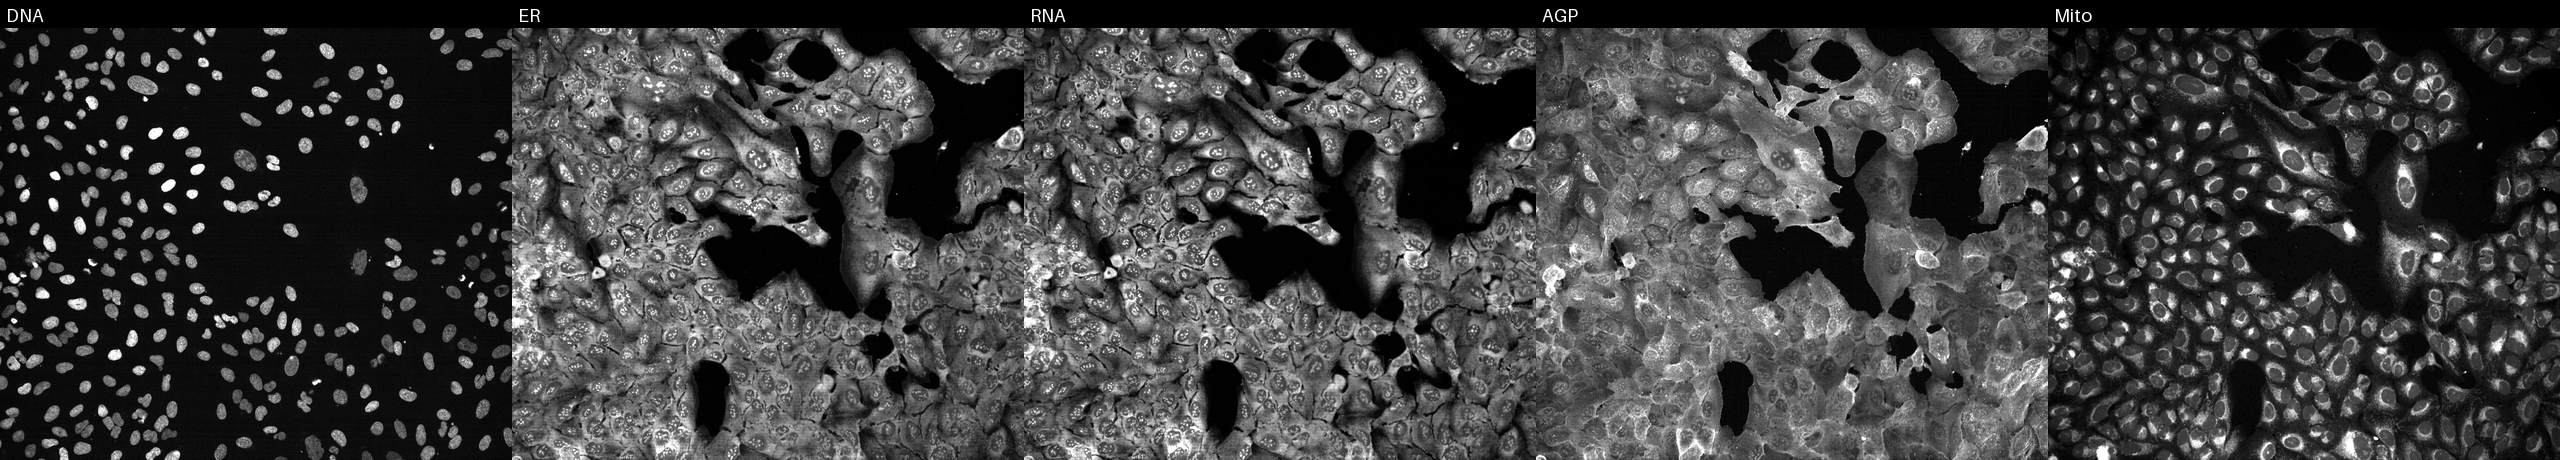
Panels show, left to right, DNA, ER, RNA, AGP, and Mito. U2OS osteosarcoma cells following CRISPR knockout of UQCRFS1. Cell Painting assay, JUMP-CP dataset.